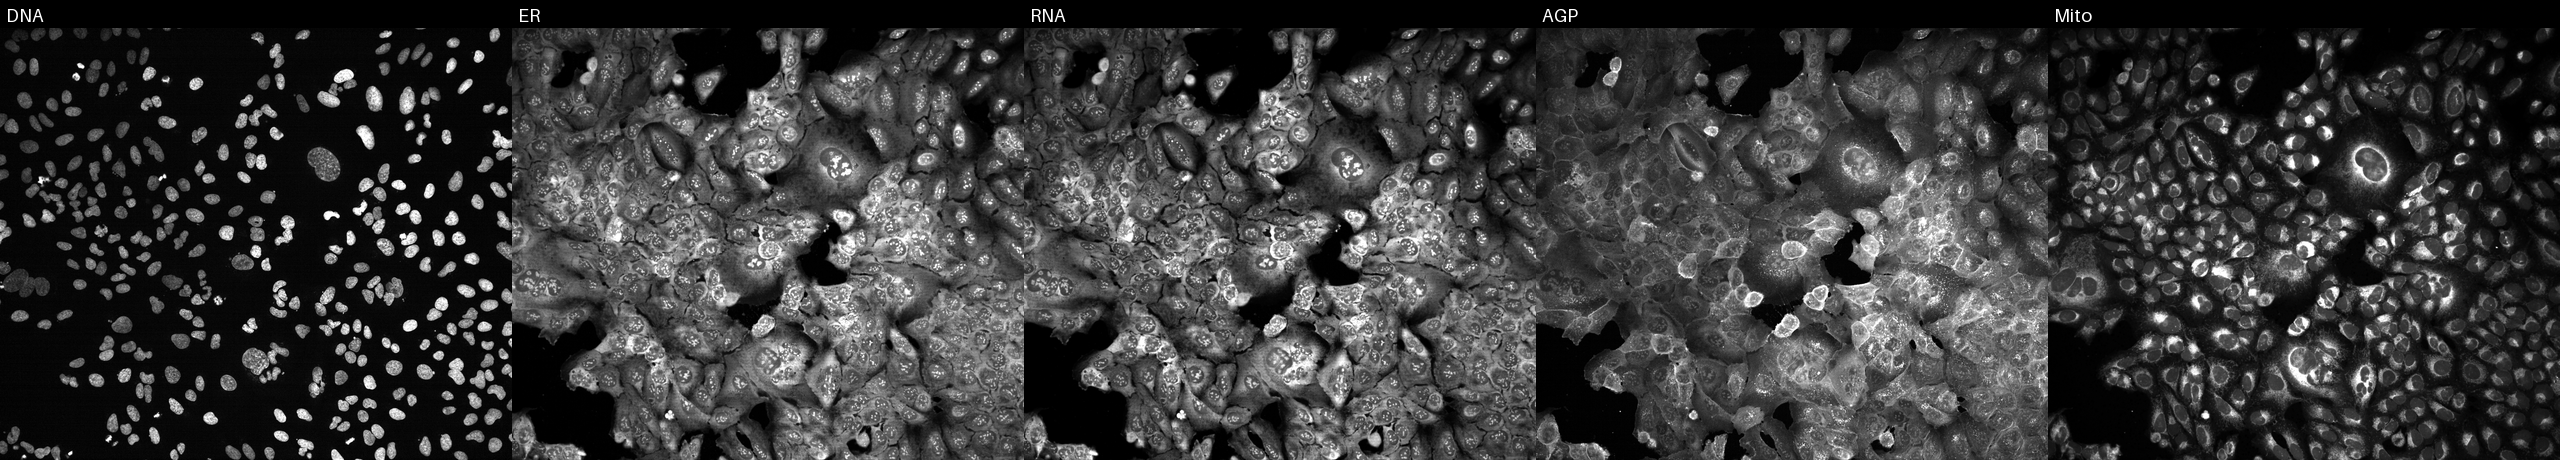
Five-channel Cell Painting image of U2OS cells with HPN knocked out by CRISPR (JUMP id JCP2022_803213). Panels show, left to right, DNA, ER, RNA, AGP, and Mito. Source 13, plate CP-CC9-R6-19, well K14.